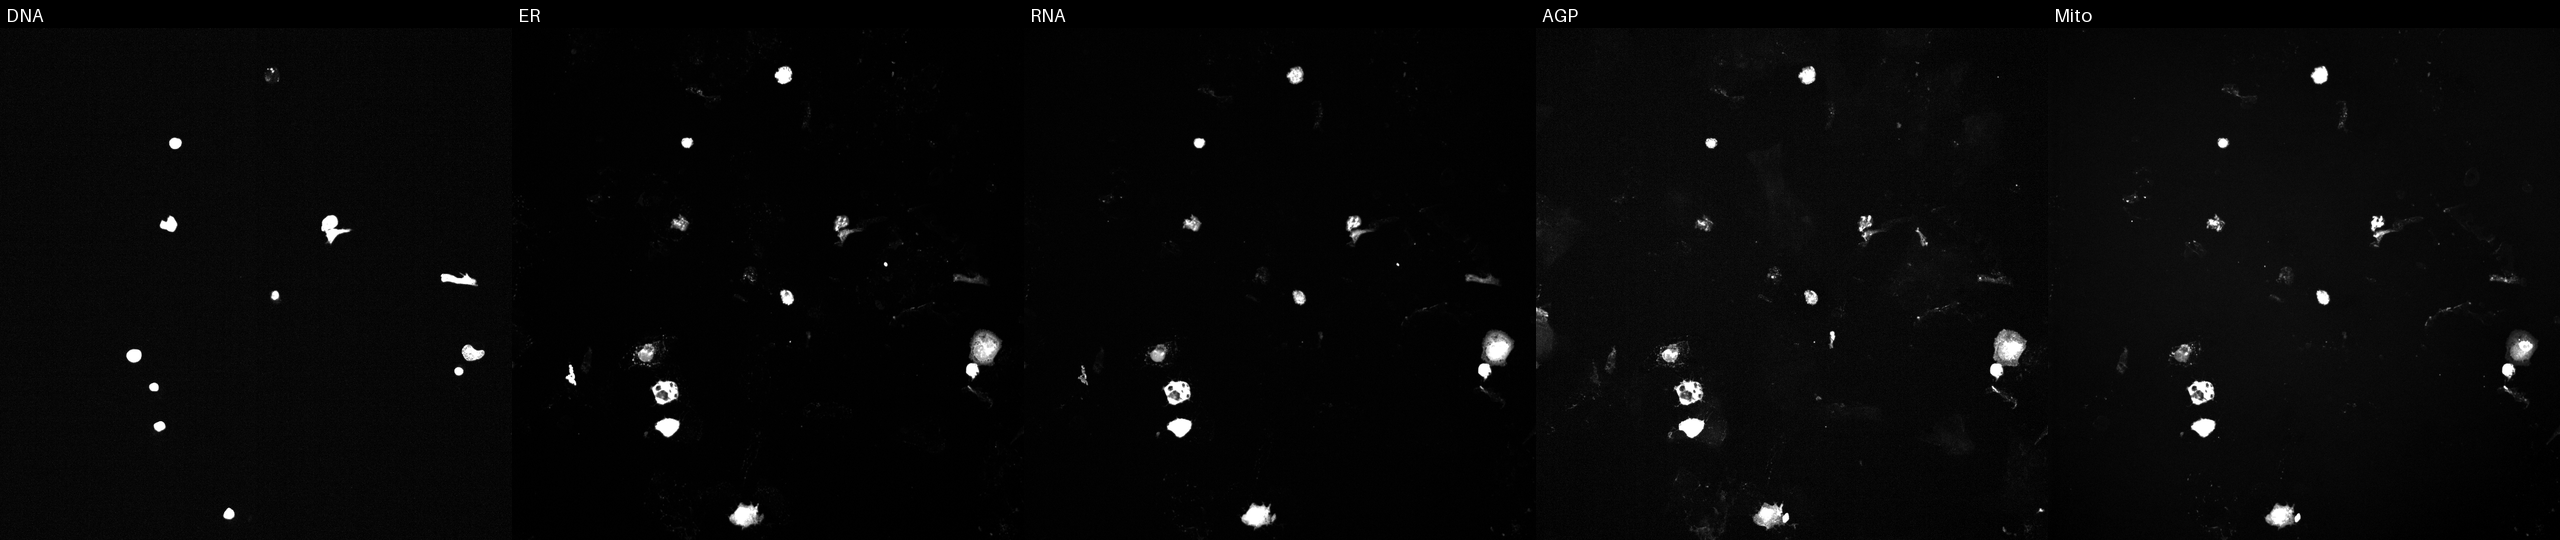
U2OS cells, Cell Painting assay, treated with a small-molecule compound [SMILES: C=C(NC(=O)C(=C)NC(=O)c1csc(C2=NC3c4csc(n4)C4NC(=O)c5csc(n5)C(C(C)(O)C(C)O)NC(=O)C5CSC(=N5)C(=CC)NC(=O)C(C(C)O)NC(=O)c5csc(n5)C3(CC2)NC(=O)C(C)NC(=O)C(=C)NC(=O)C(C)NC(=O)C(C(C)CC)Nc2ccc3c(c2O)NC(=CC3C(C)O)C(=O)OC4C)n1)C(N)=O]. The five panels, left to right, show DNA (nuclei); ER (endoplasmic reticulum); RNA (nucleoli and cytoplasmic RNA); AGP (actin cytoskeleton, Golgi, and plasma membrane); Mito (mitochondria). Each panel is percentile-stretched 16-bit fluorescence.